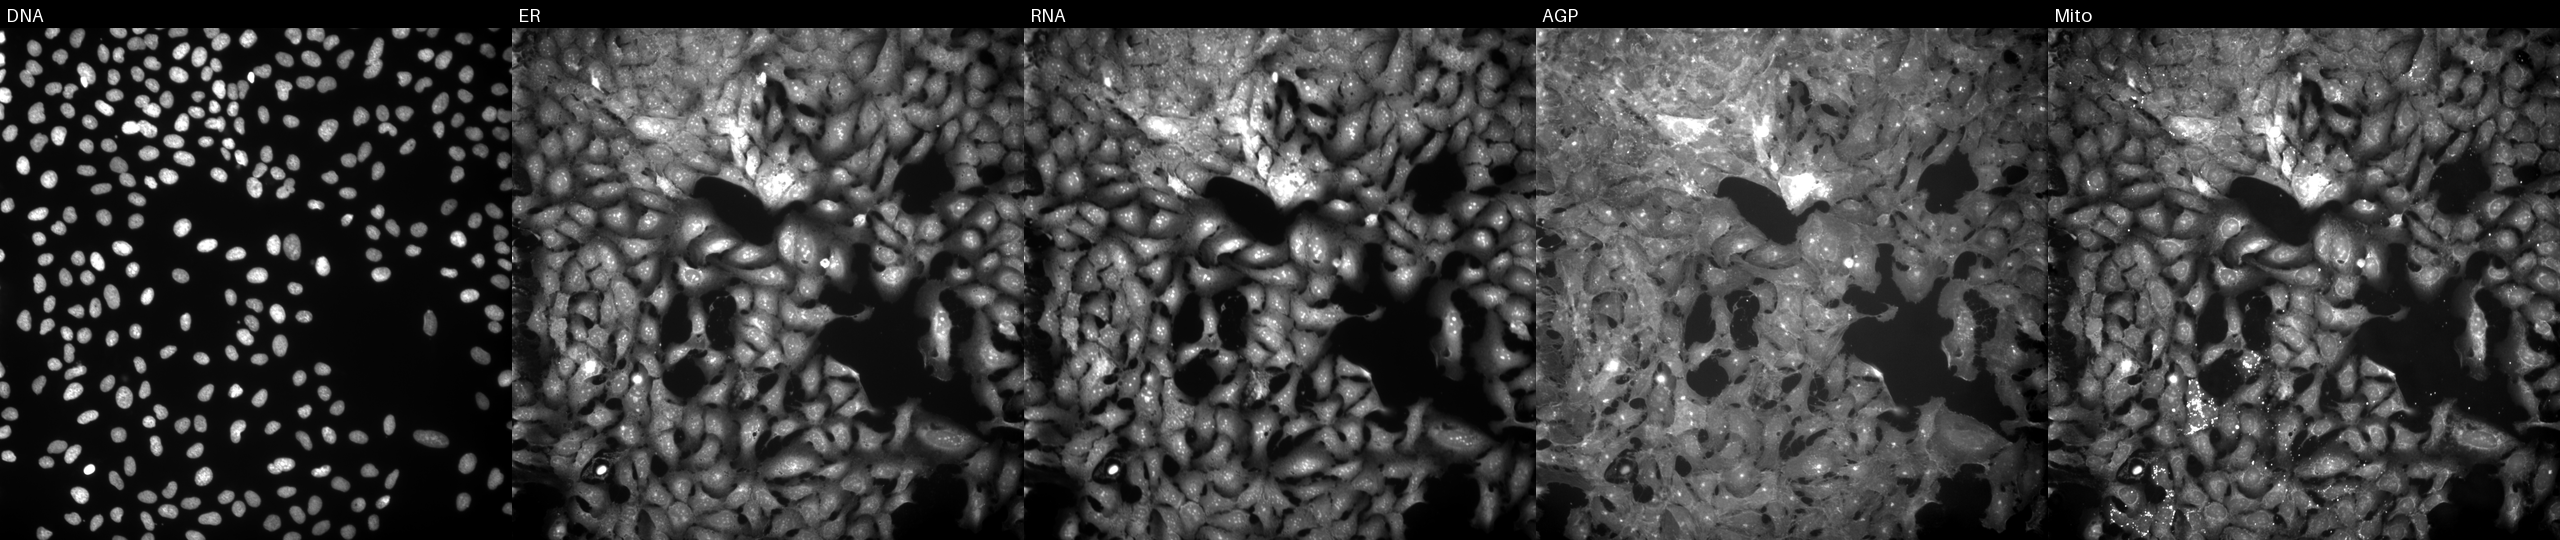
Panels show, left to right, DNA, ER, RNA, AGP, and Mito. U2OS osteosarcoma cells treated with FK-866 (positive-control compound) (JUMP id JCP2022_046054). Cell Painting assay, JUMP-CP dataset.